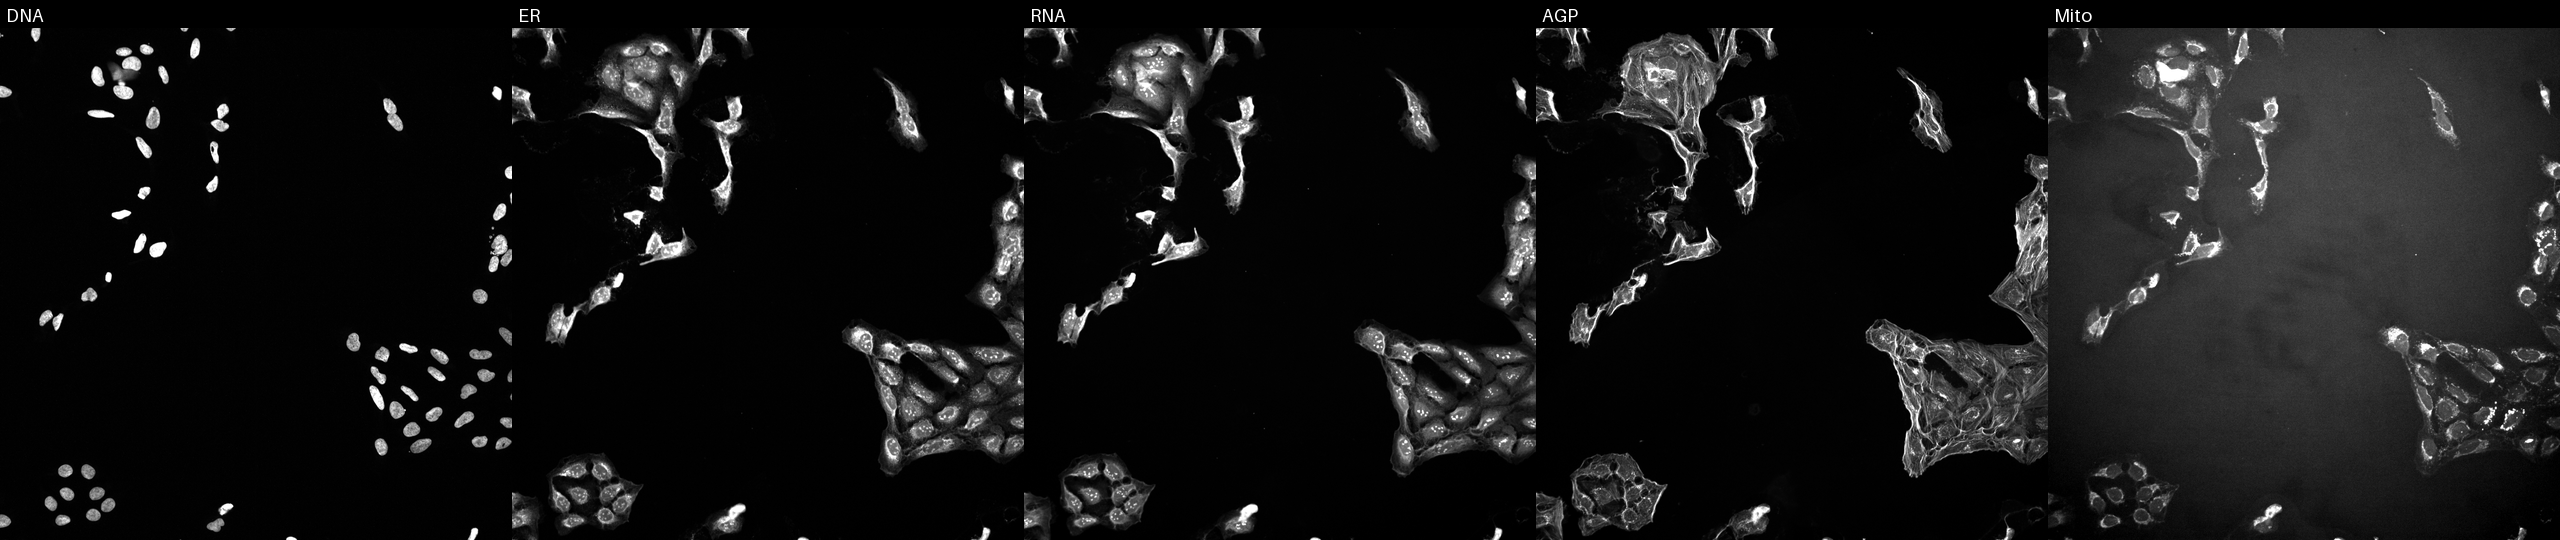
From left to right: DNA (nuclei); ER (endoplasmic reticulum); RNA (nucleoli and cytoplasmic RNA); AGP (actin cytoskeleton, Golgi, and plasma membrane); Mito (mitochondria). U2OS osteosarcoma cells perturbed with a small-molecule compound (InChIKey PWKSKIMOESPYIA-UHFFFAOYSA-N) (JUMP id JCP2022_071429). Cell Painting assay, JUMP-CP dataset.